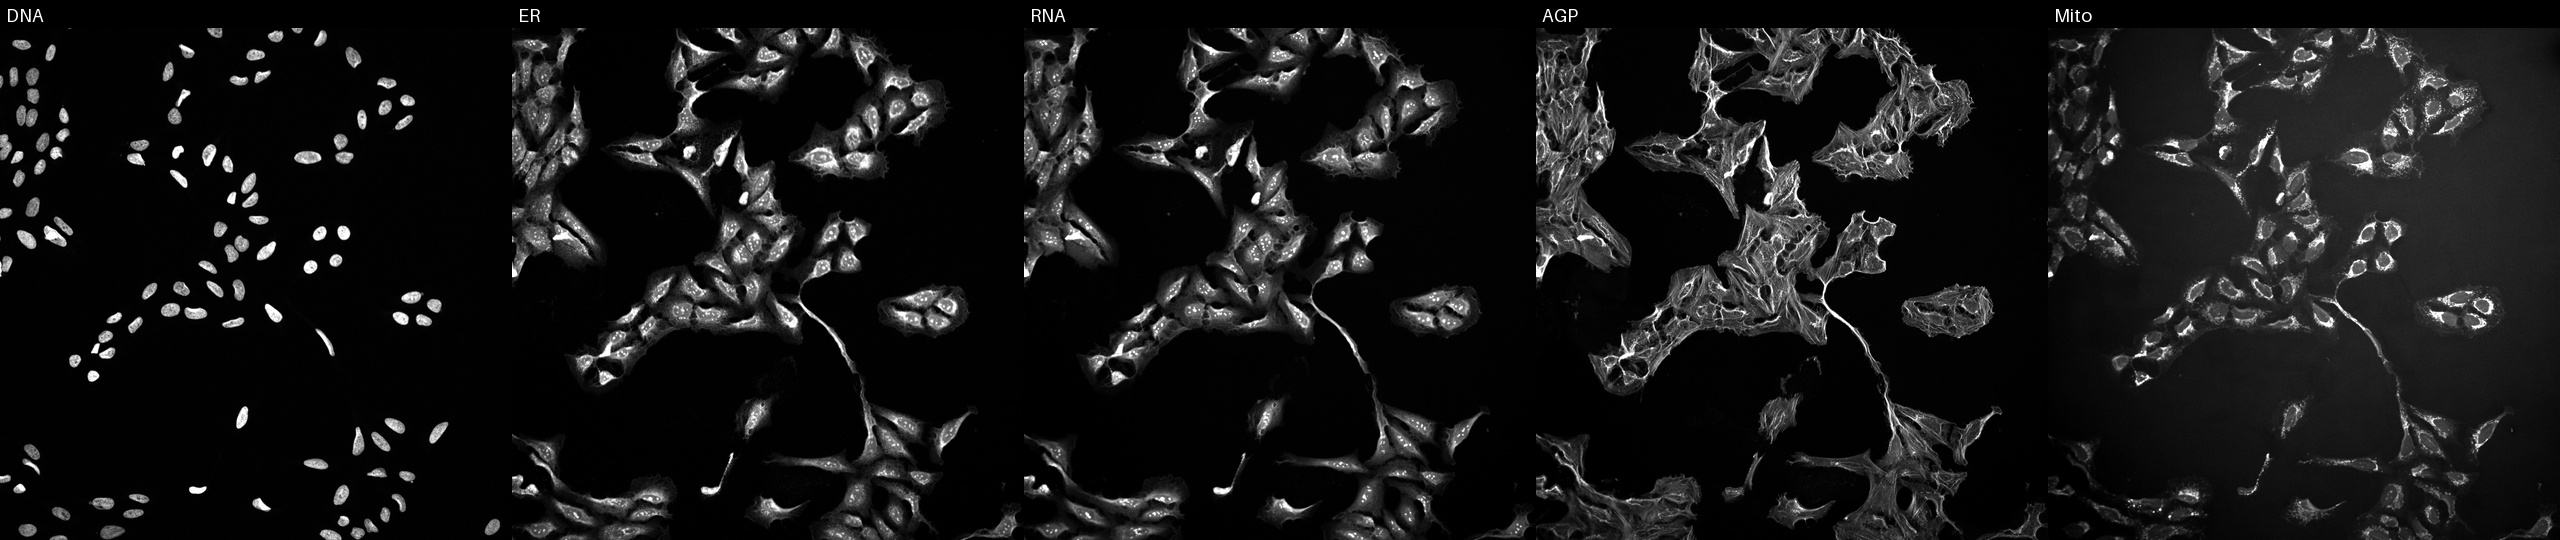
JUMP Cell Painting — TARGET2 plate. U2OS cells perturbed with a small-molecule compound (InChIKey NBHPRWLFLUBAIE-UHFFFAOYSA-N) (JUMP id JCP2022_057881). The five panels, left to right, show Hoechst 33342, concanavalin A, SYTO 14, phalloidin and WGA, MitoTracker.